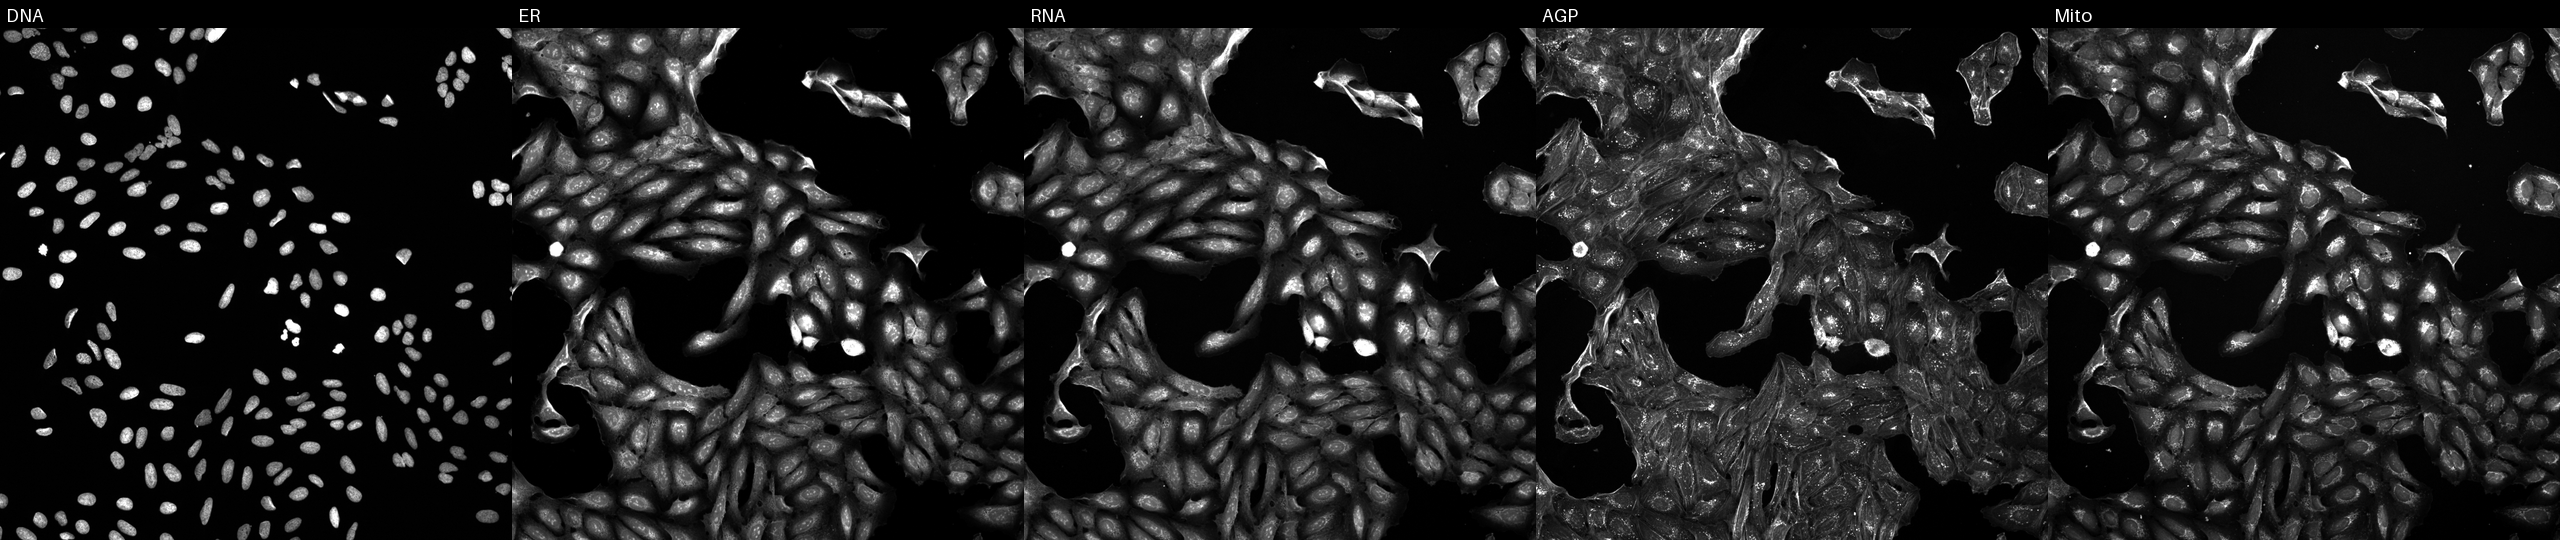
U2OS cells, Cell Painting assay, treated with a small-molecule compound (InChIKey BXMMMWDKSGJAKS-UHFFFAOYSA-N) (JUMP id JCP2022_009308). The five panels, left to right, show Hoechst 33342, concanavalin A, SYTO 14, phalloidin and WGA, MitoTracker. Each panel is percentile-stretched 16-bit fluorescence.